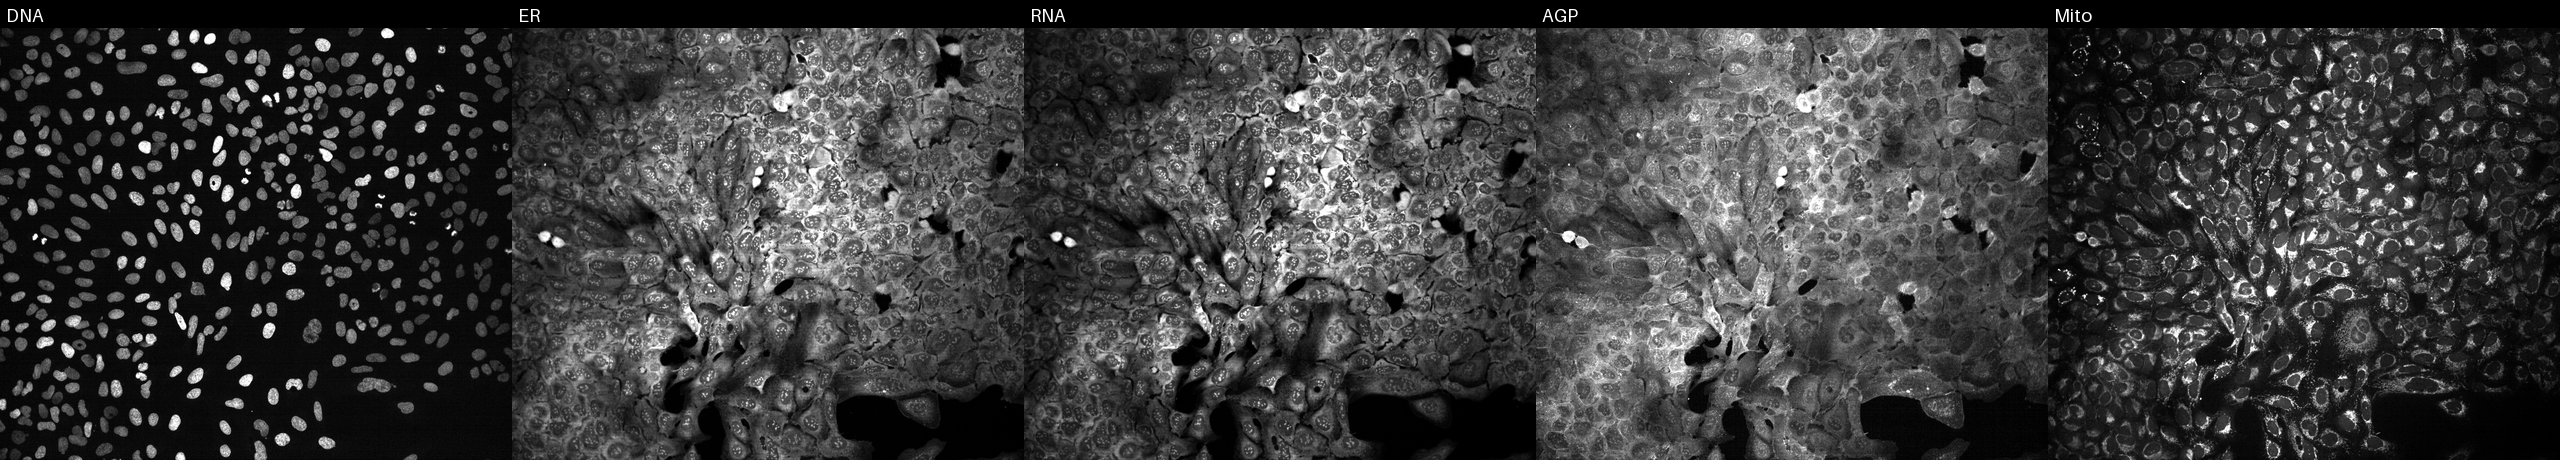
The five panels, left to right, show DNA (nuclei); ER (endoplasmic reticulum); RNA (nucleoli and cytoplasmic RNA); AGP (actin cytoskeleton, Golgi, and plasma membrane); Mito (mitochondria). U2OS osteosarcoma cells with CD2 knocked out by CRISPR. Cell Painting assay, JUMP-CP dataset.